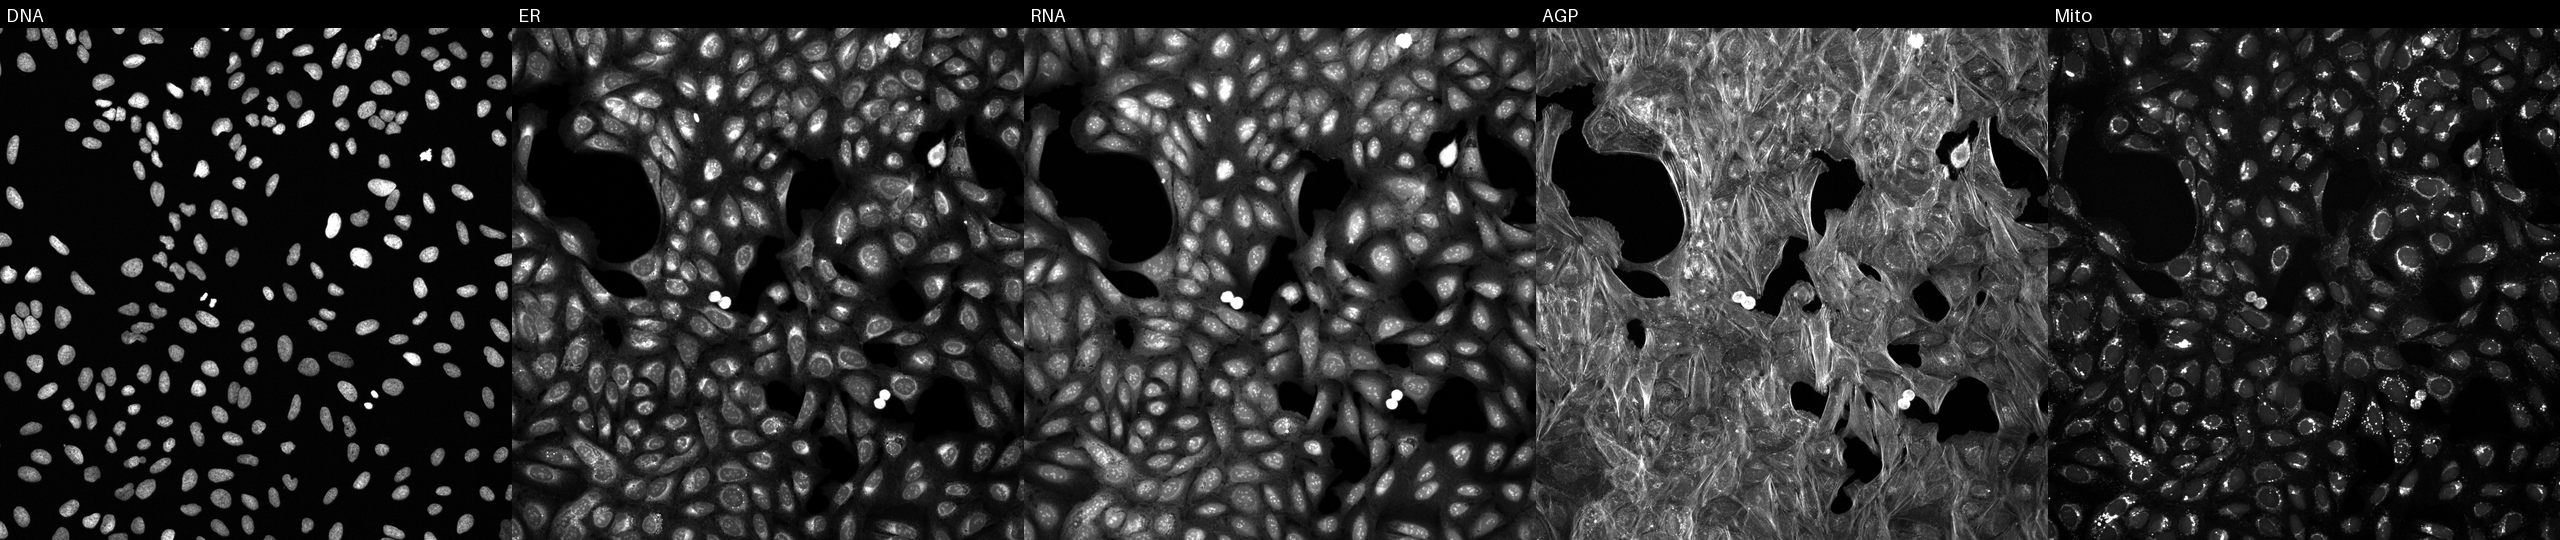
This image strip shows the five Cell Painting channels for a single field of U2OS cells exposed to a small-molecule compound (InChIKey WXQFCGGAJQWESD-UHFFFAOYSA-N) (JUMP id JCP2022_101865). Panels show, left to right, DNA, ER, RNA, AGP, and Mito. Source 6, plate 110000293083, well E08.